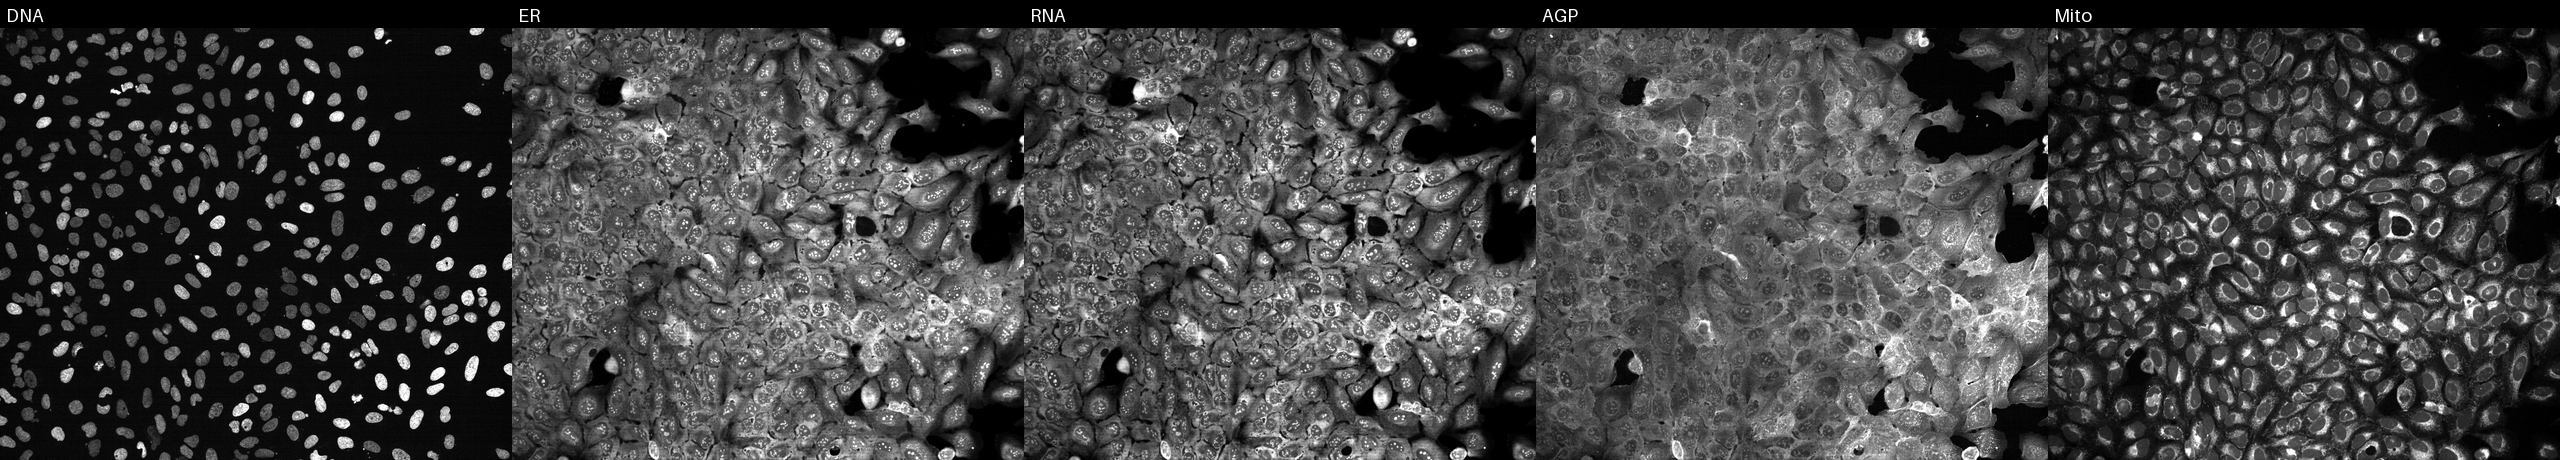
High-content fluorescence microscopy (Cell Painting). Cell line: U2OS. Perturbation: following CRISPR knockout of SFXN5 (JUMP id JCP2022_806303). Panels show, left to right, DNA, ER, RNA, AGP, and Mito.